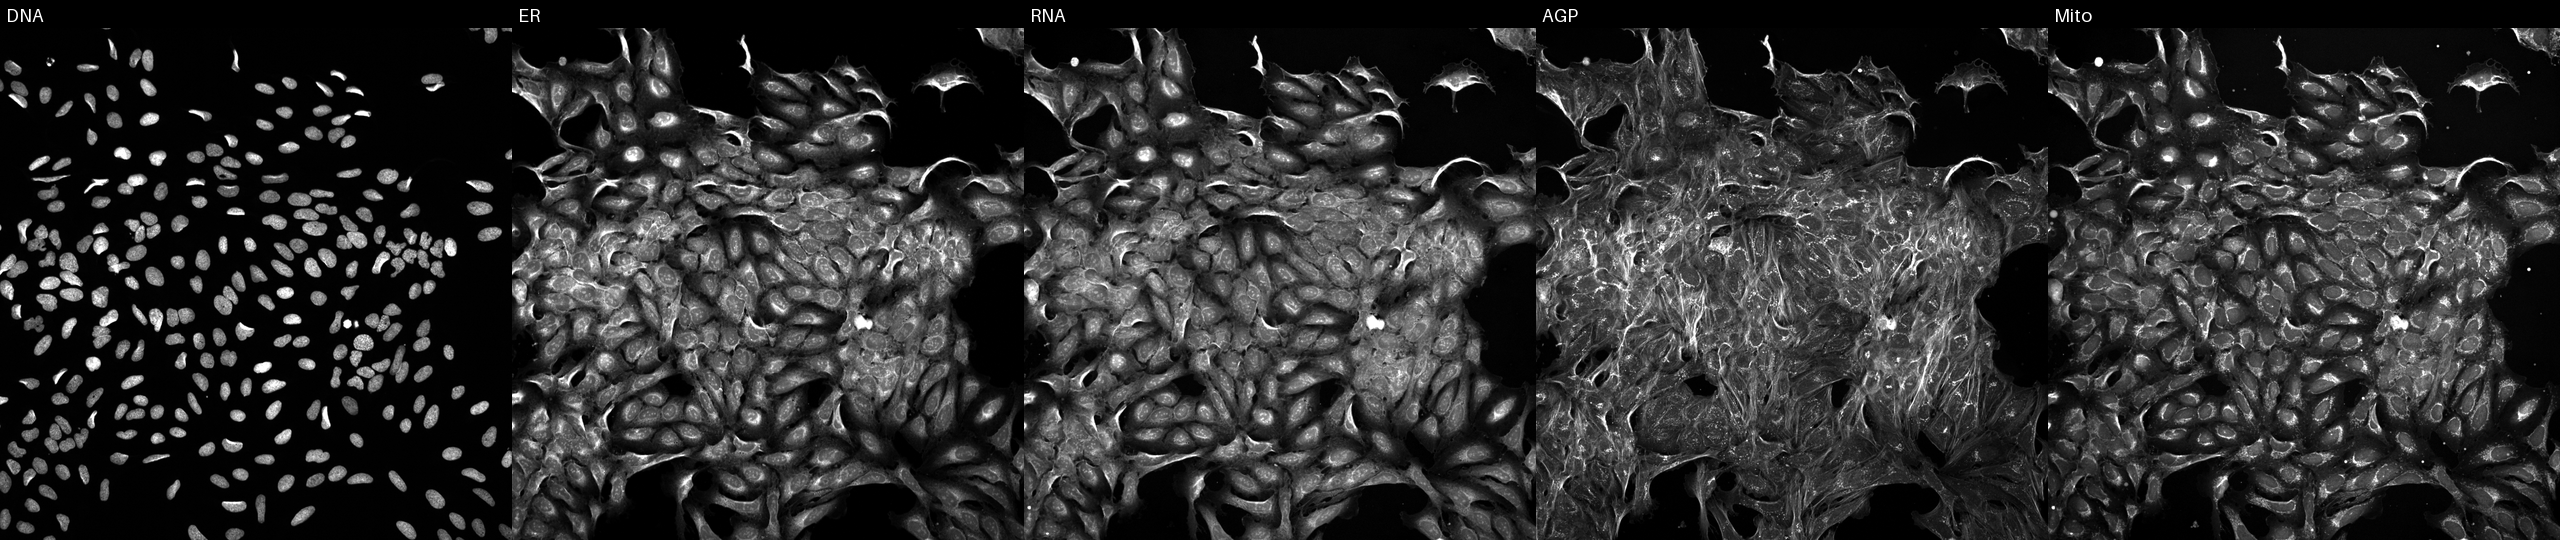
High-content fluorescence microscopy (Cell Painting). Cell line: U2OS. Perturbation: perturbed with a small-molecule compound. The five panels, left to right, show Hoechst 33342, concanavalin A, SYTO 14, phalloidin and WGA, MitoTracker.